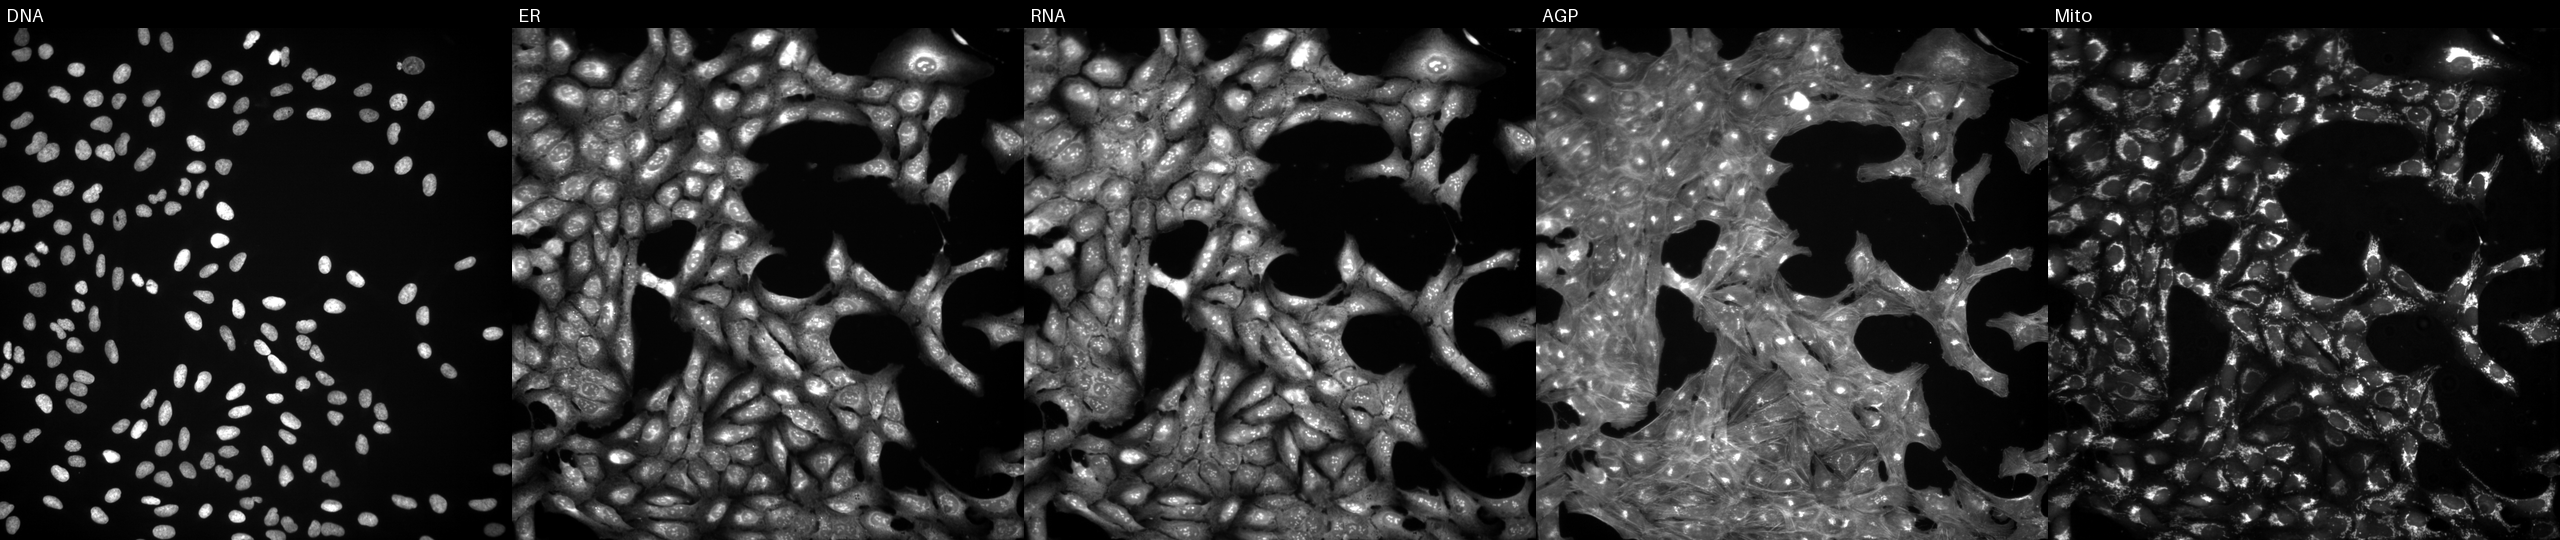
Five-channel Cell Painting image of U2OS cells exposed to a small-molecule compound (InChIKey QHDBHOYMLOEZDX-UHFFFAOYSA-N). From left to right: DNA (nuclei); ER (endoplasmic reticulum); RNA (nucleoli and cytoplasmic RNA); AGP (actin cytoskeleton, Golgi, and plasma membrane); Mito (mitochondria).